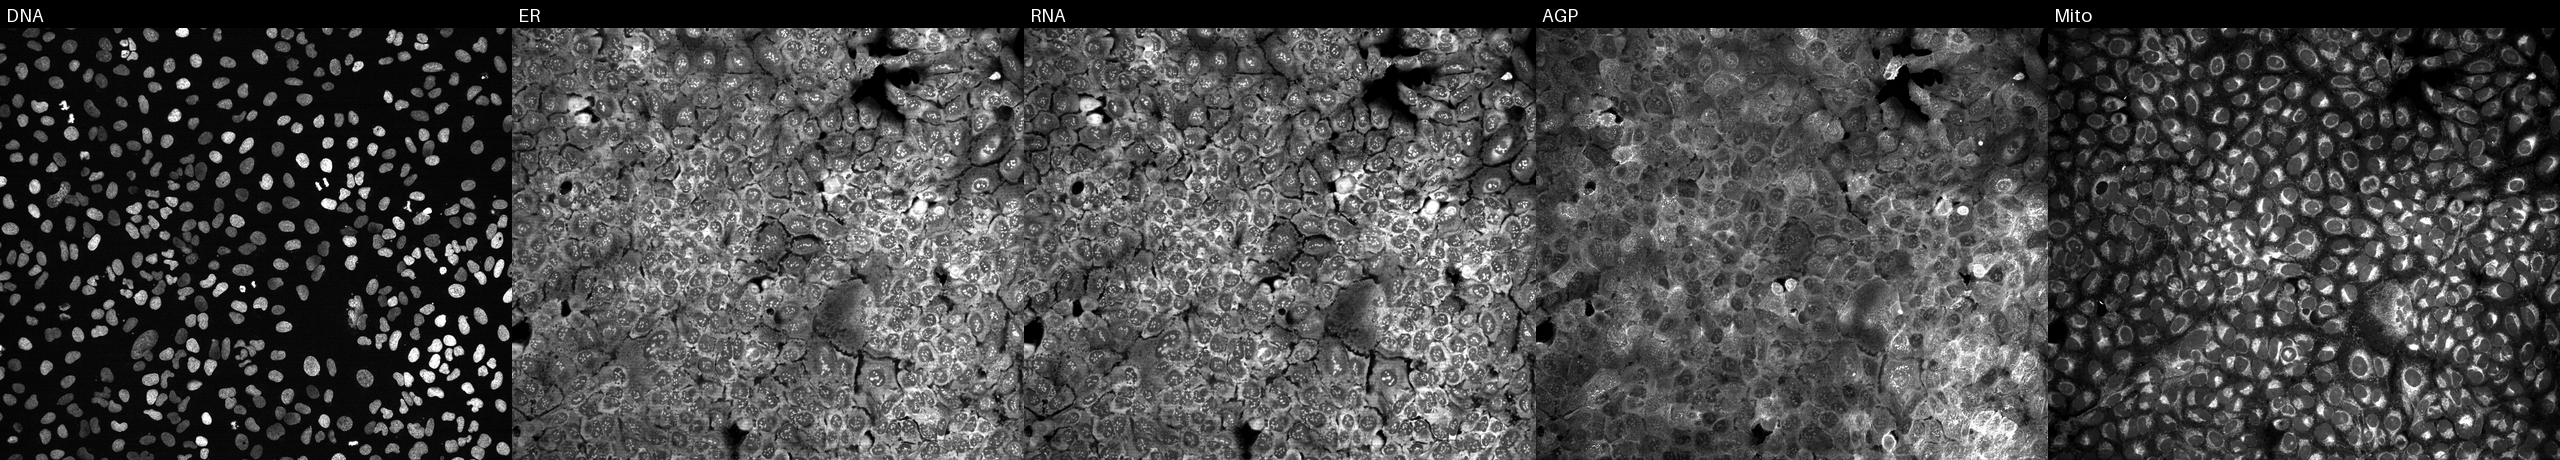
This image strip shows the five Cell Painting channels for a single field of U2OS cells CRISPR-edited to disrupt MYO1E. The five panels, left to right, show DNA, ER, RNA, AGP, and Mito.